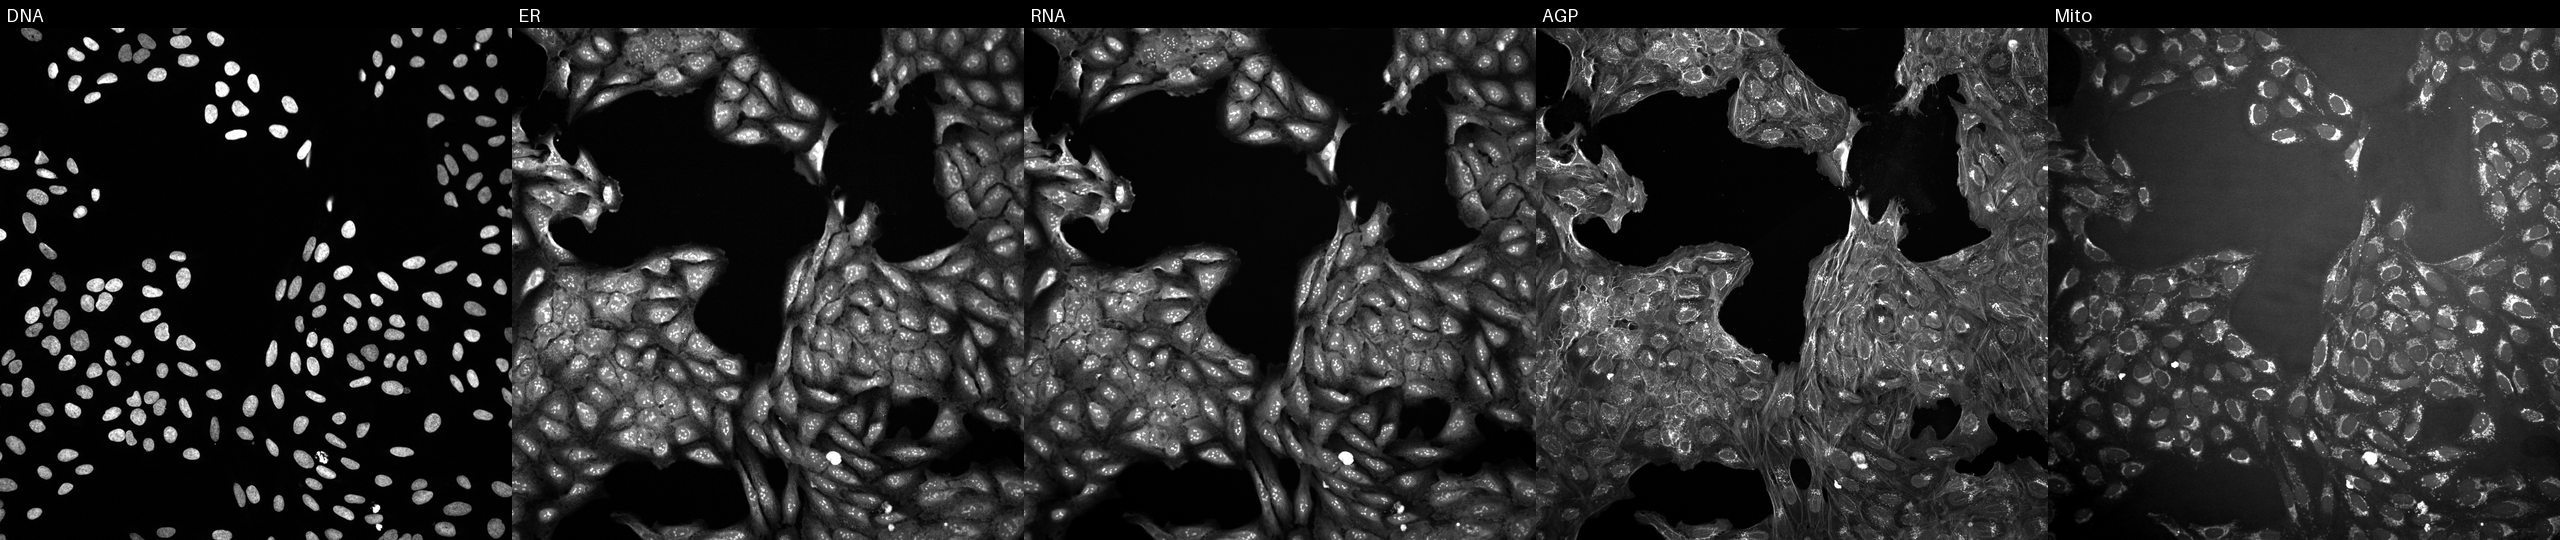
JUMP Cell Painting — COMPOUND plate. U2OS cells exposed to a small-molecule compound (InChIKey SBBPEVYVYQIXDZ-UHFFFAOYSA-N). From left to right: Hoechst 33342, concanavalin A, SYTO 14, phalloidin and WGA, MitoTracker.